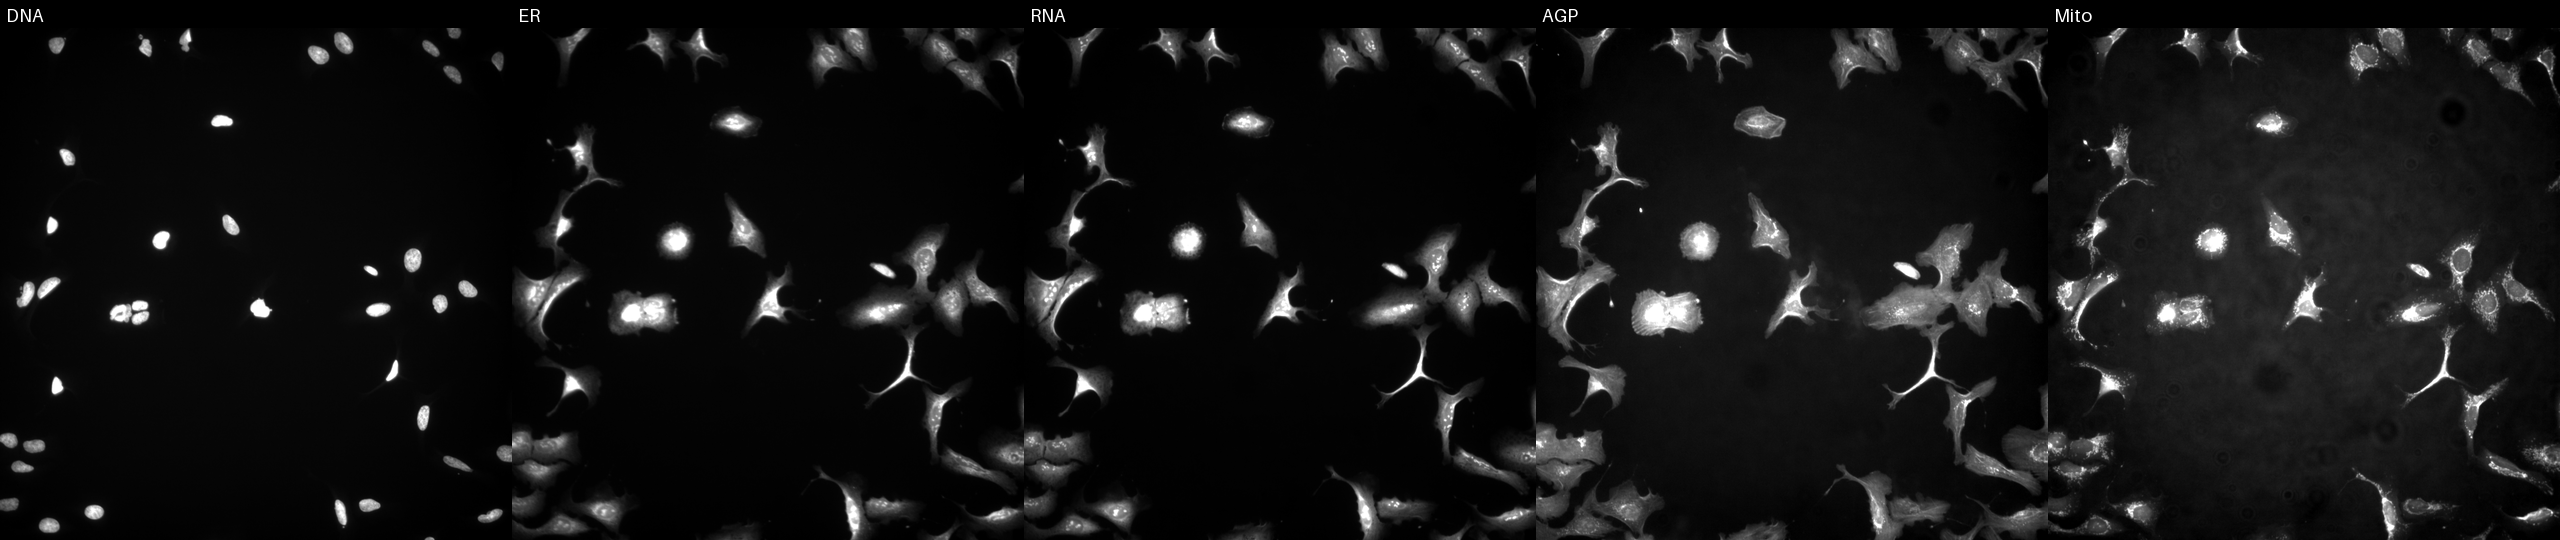
Five-channel Cell Painting image of U2OS cells overexpressing NGF via ORF transduction (JUMP id JCP2022_906215). The five panels, left to right, show DNA (nuclei); ER (endoplasmic reticulum); RNA (nucleoli and cytoplasmic RNA); AGP (actin cytoskeleton, Golgi, and plasma membrane); Mito (mitochondria).